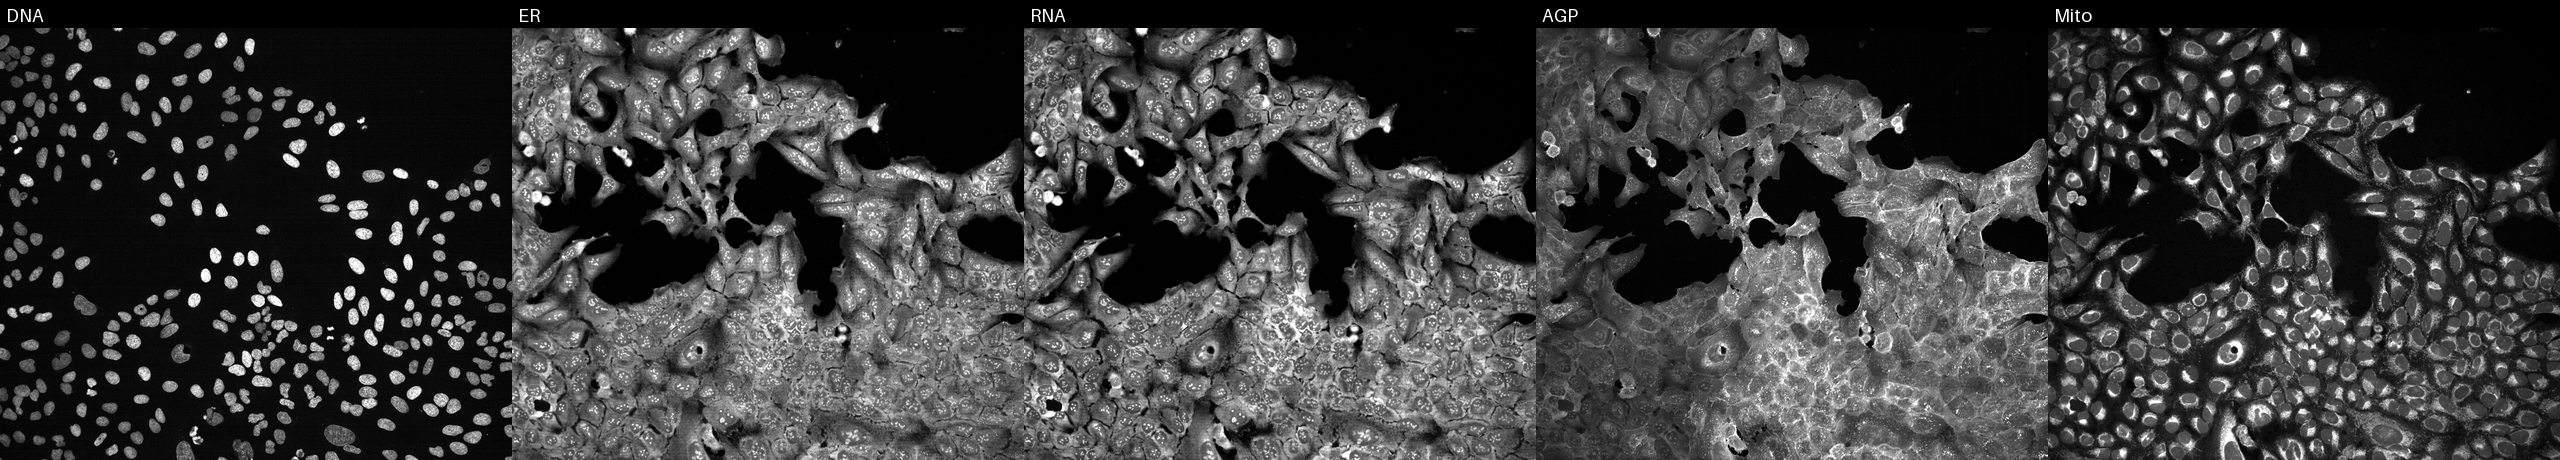
This image strip shows the five Cell Painting channels for a single field of U2OS cells following CRISPR knockout of ACE. From left to right: DNA (nuclei); ER (endoplasmic reticulum); RNA (nucleoli and cytoplasmic RNA); AGP (actin cytoskeleton, Golgi, and plasma membrane); Mito (mitochondria).